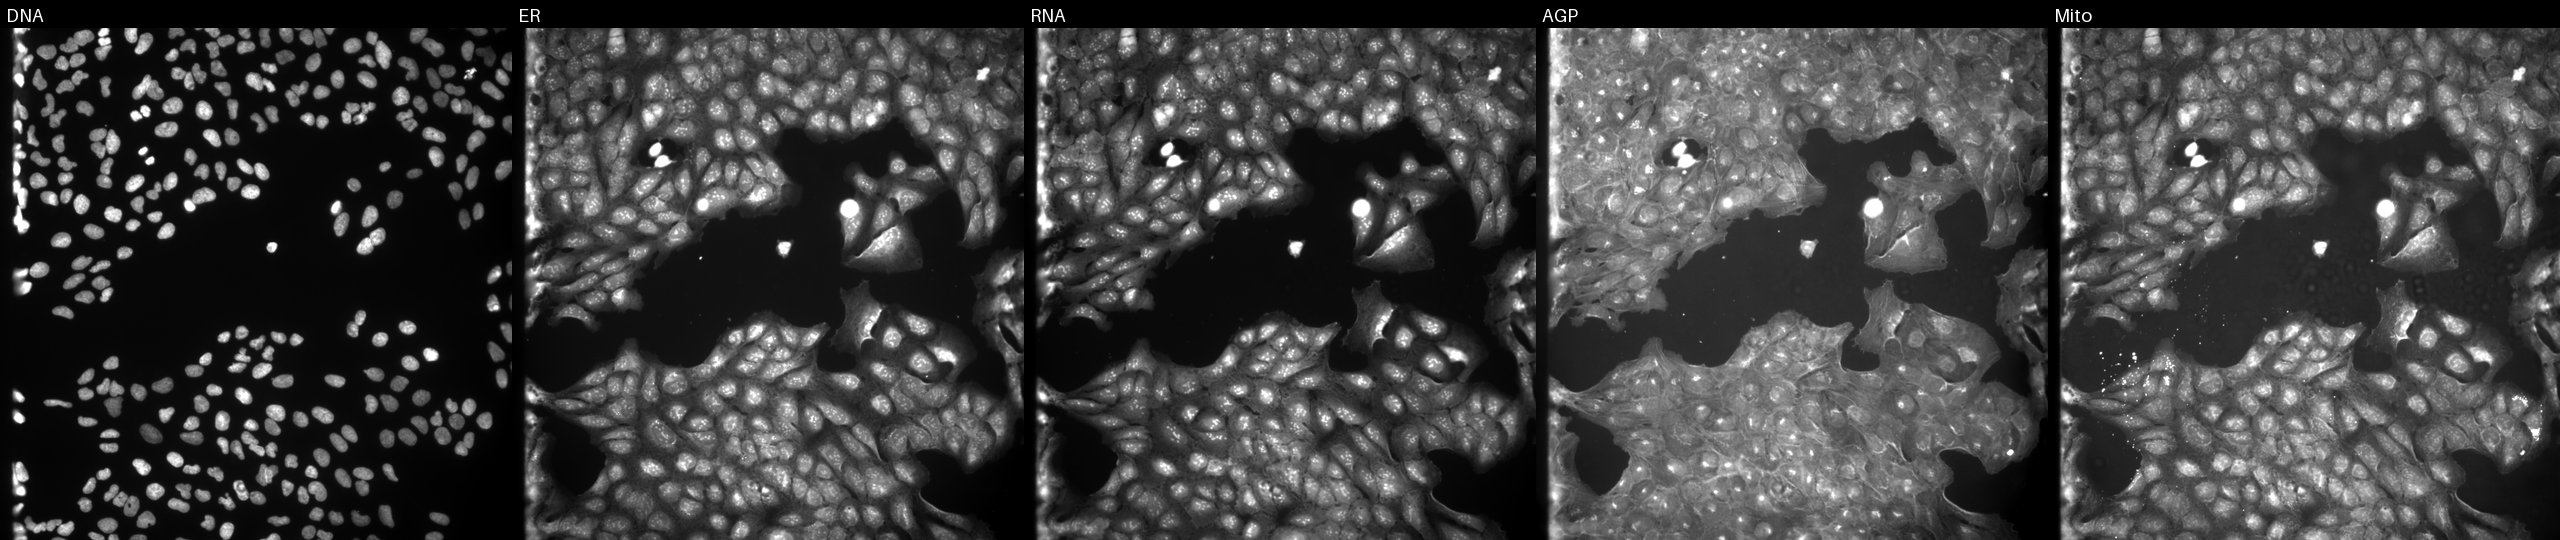
This image strip shows the five Cell Painting channels for a single field of U2OS cells perturbed with a small-molecule compound (InChIKey RRGWYJLNLPOGGR-UHFFFAOYSA-N). Channels (left→right): DNA (nuclei); ER (endoplasmic reticulum); RNA (nucleoli and cytoplasmic RNA); AGP (actin cytoskeleton, Golgi, and plasma membrane); Mito (mitochondria). Source 9, plate GR00003382, well D15.